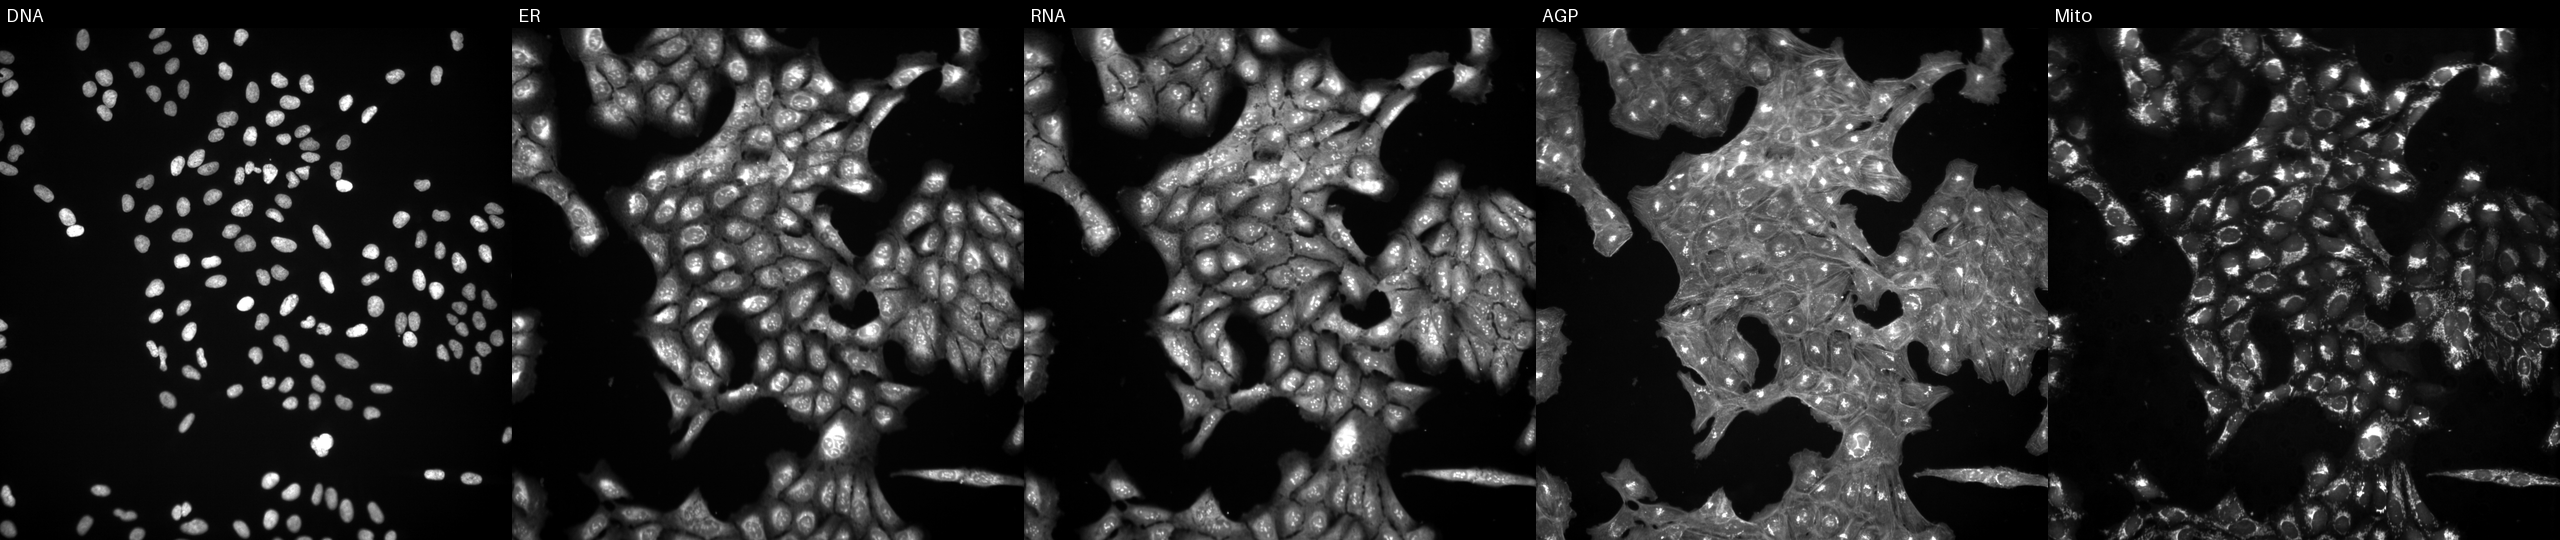
High-content fluorescence microscopy (Cell Painting). Cell line: U2OS. Perturbation: perturbed with a small-molecule compound (InChIKey LOQZFSWSZYILFU-UHFFFAOYSA-N). Panels show, left to right, Hoechst 33342, concanavalin A, SYTO 14, phalloidin and WGA, MitoTracker. Source 3, plate BR5867b3, well P19.